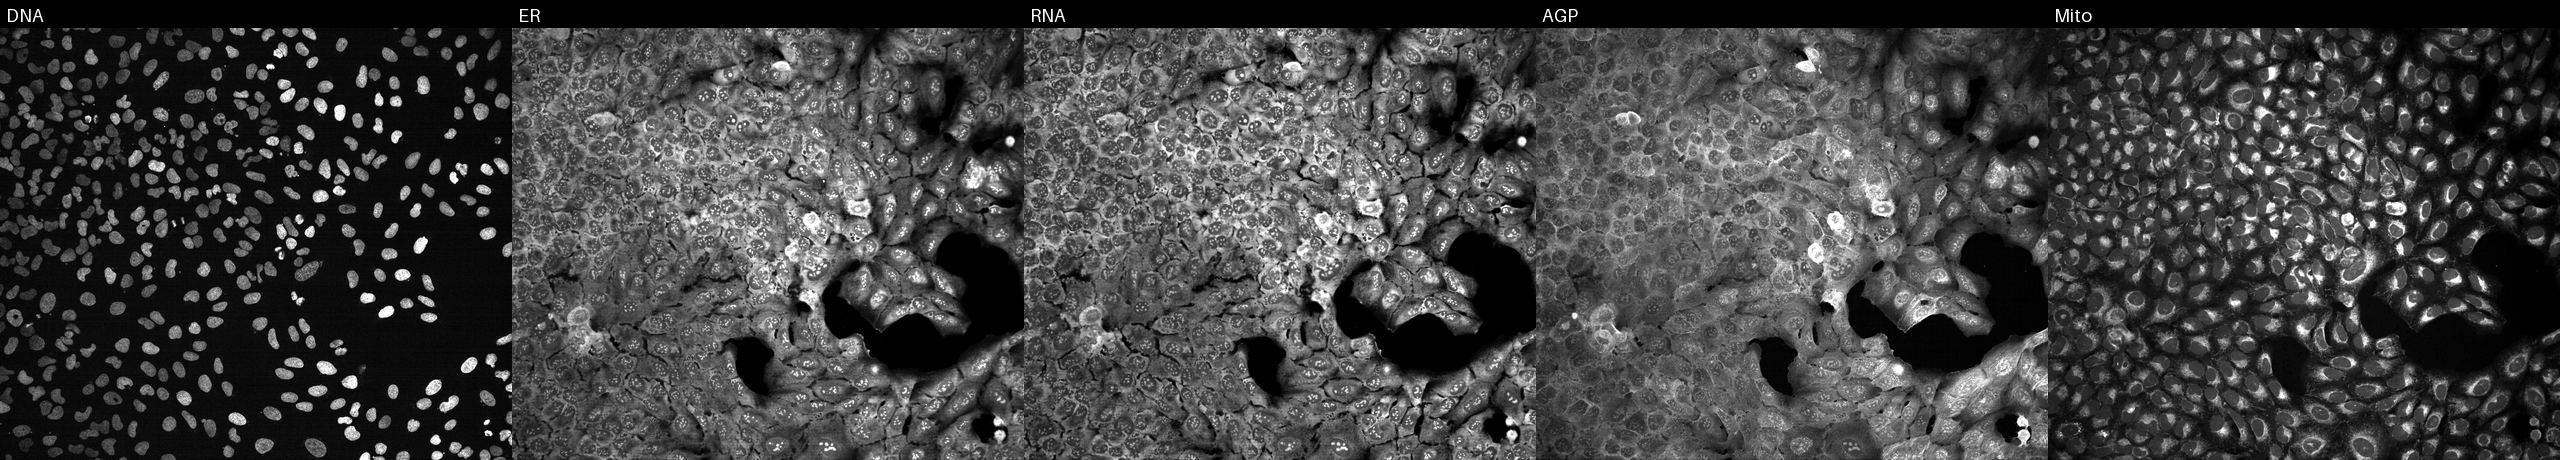
U2OS cells, Cell Painting assay, with HSPA4 knocked out by CRISPR (JUMP id JCP2022_803266). From left to right: Hoechst 33342, concanavalin A, SYTO 14, phalloidin and WGA, MitoTracker. Each panel is percentile-stretched 16-bit fluorescence. Source 13, plate CP-CC9-R4-03, well G05.